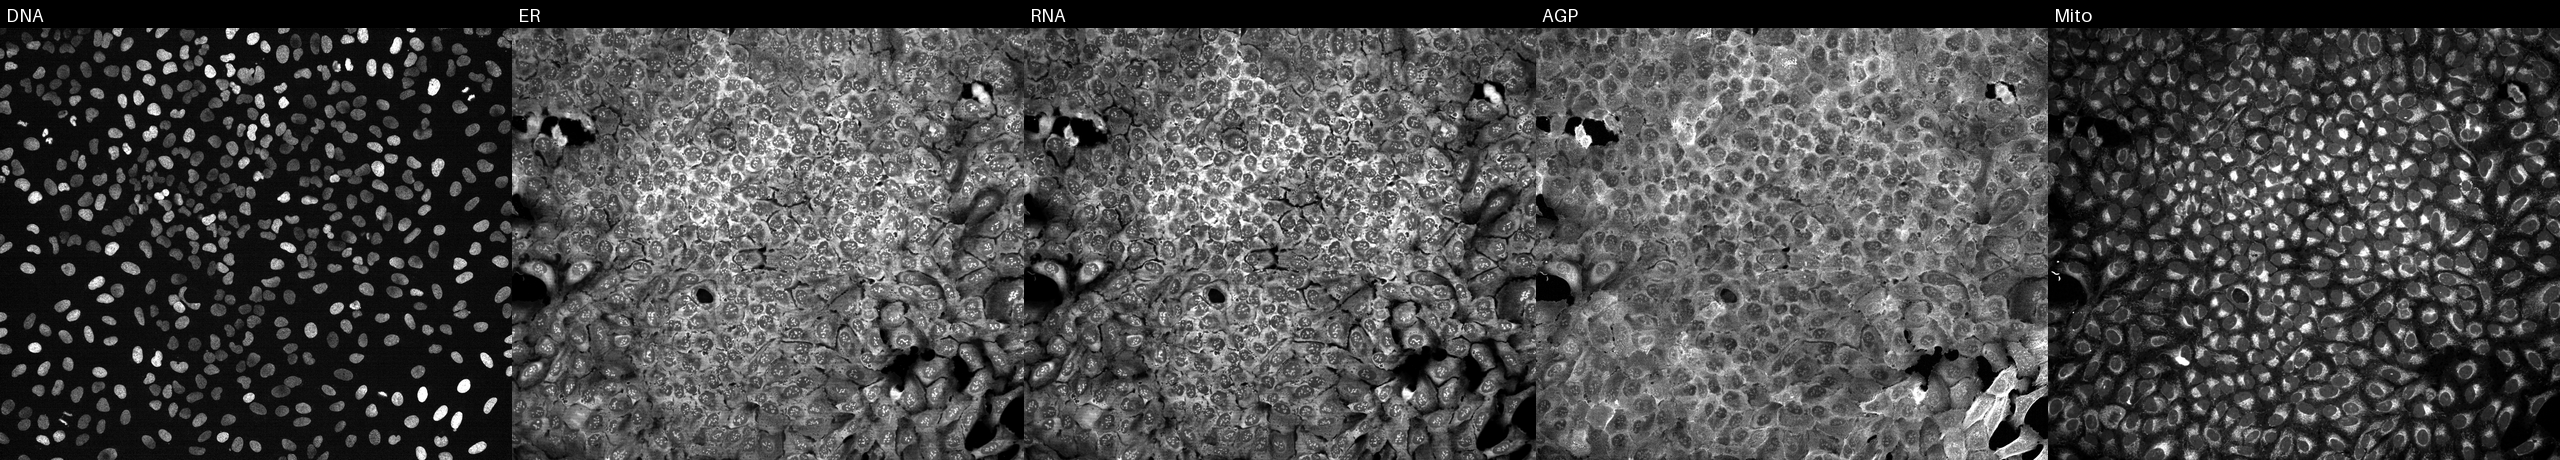
This image strip shows the five Cell Painting channels for a single field of U2OS cells CRISPR-edited to disrupt NQO2. Panels show, left to right, DNA (nuclei); ER (endoplasmic reticulum); RNA (nucleoli and cytoplasmic RNA); AGP (actin cytoskeleton, Golgi, and plasma membrane); Mito (mitochondria). Source 13, plate CP-CC9-R3-01, well D12.